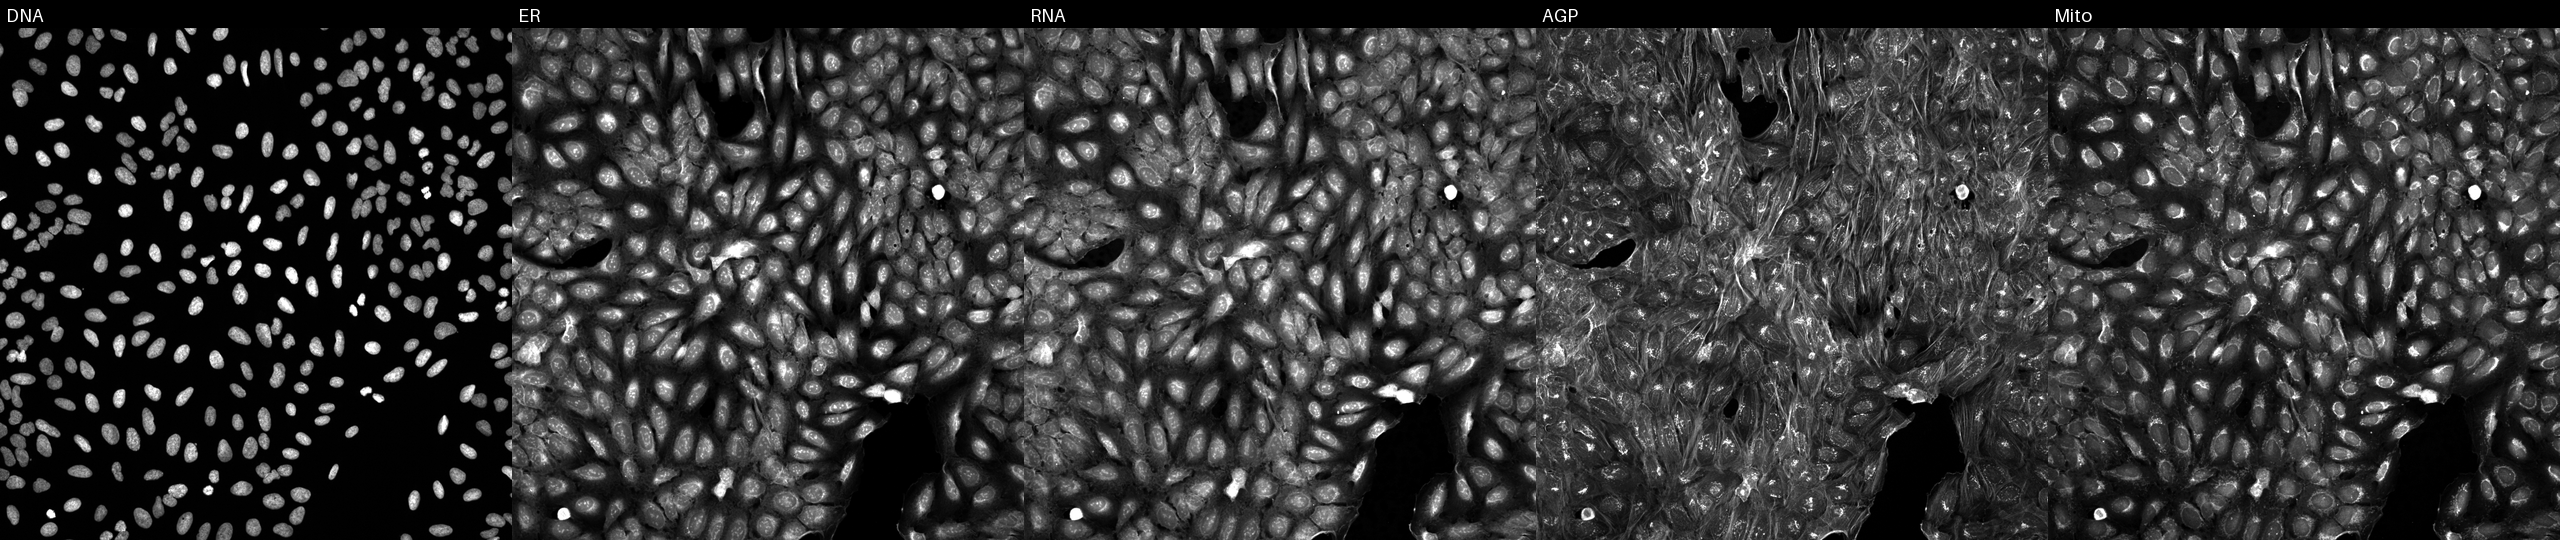
High-content fluorescence microscopy (Cell Painting). Cell line: U2OS. Perturbation: treated with a small-molecule compound (InChIKey WXARFZBHWRCNEV-UHFFFAOYSA-N). Channels (left→right): DNA, ER, RNA, AGP, and Mito.